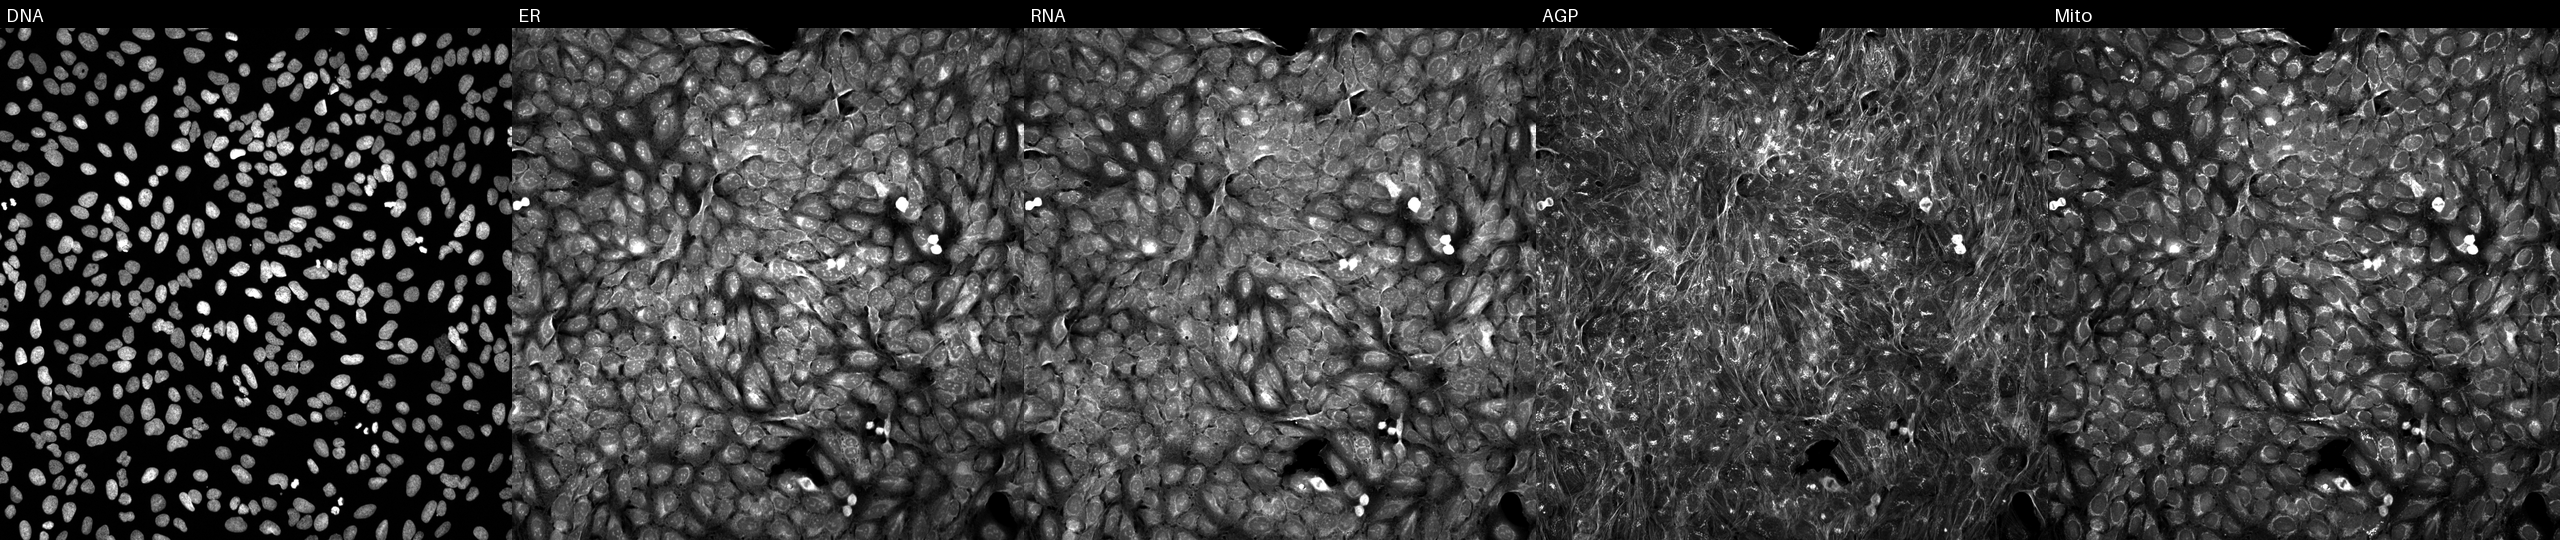
U2OS cells, Cell Painting assay, treated with dexamethasone (positive-control compound). Channels (left→right): DNA (nuclei); ER (endoplasmic reticulum); RNA (nucleoli and cytoplasmic RNA); AGP (actin cytoskeleton, Golgi, and plasma membrane); Mito (mitochondria). Each panel is percentile-stretched 16-bit fluorescence. Source 5, plate APTJUM105, well O24.